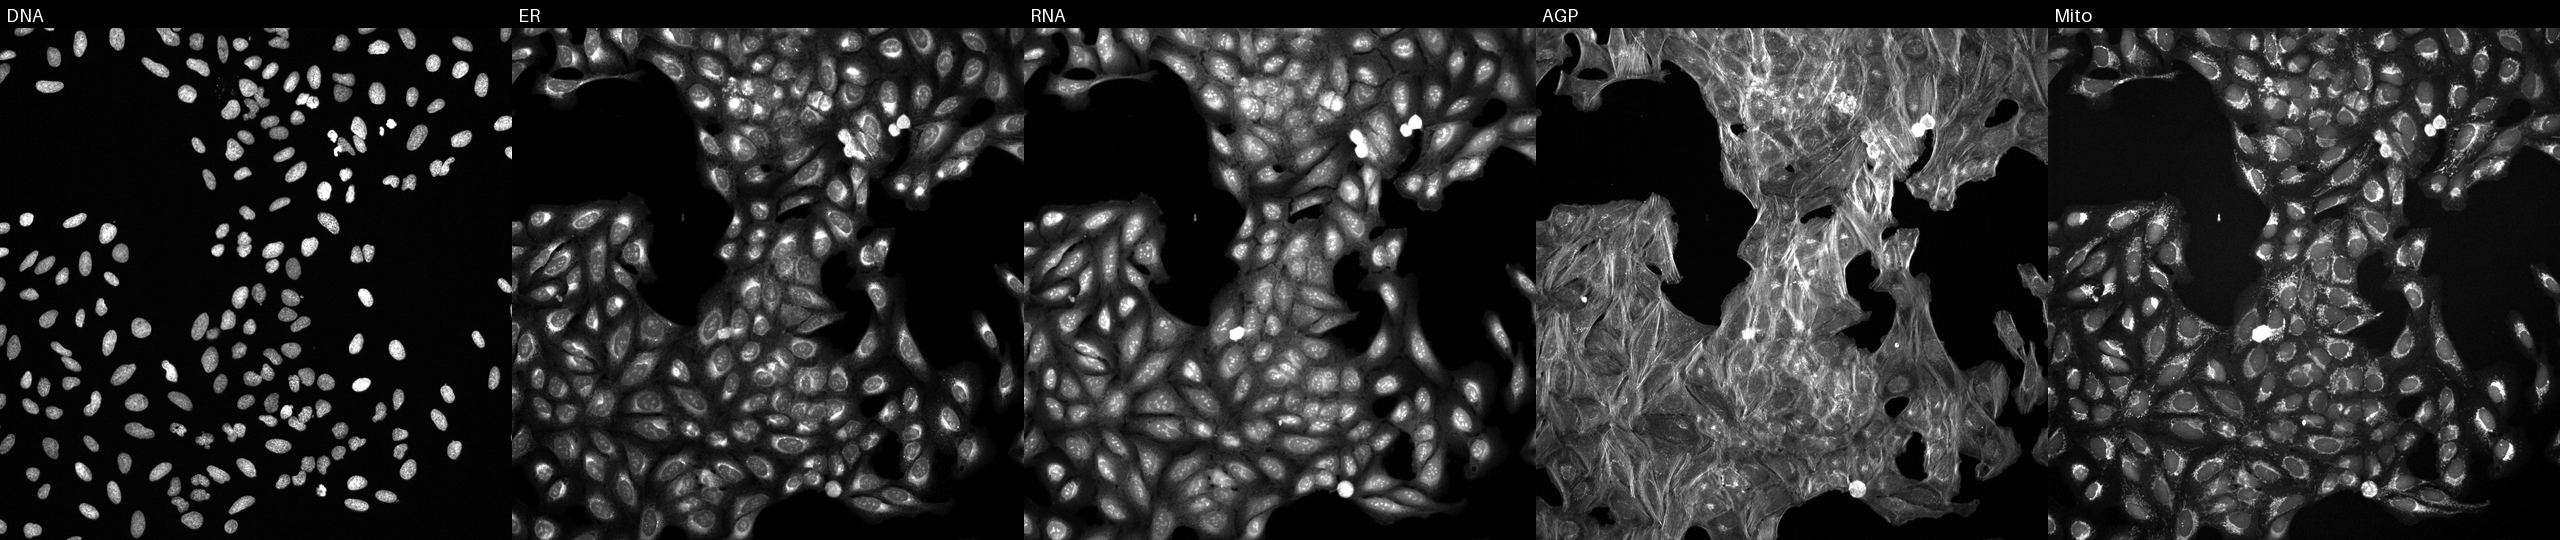
This image strip shows the five Cell Painting channels for a single field of U2OS cells exposed to DMSO alone as a negative control (JUMP id JCP2022_033924). From left to right: DNA, ER, RNA, AGP, and Mito.